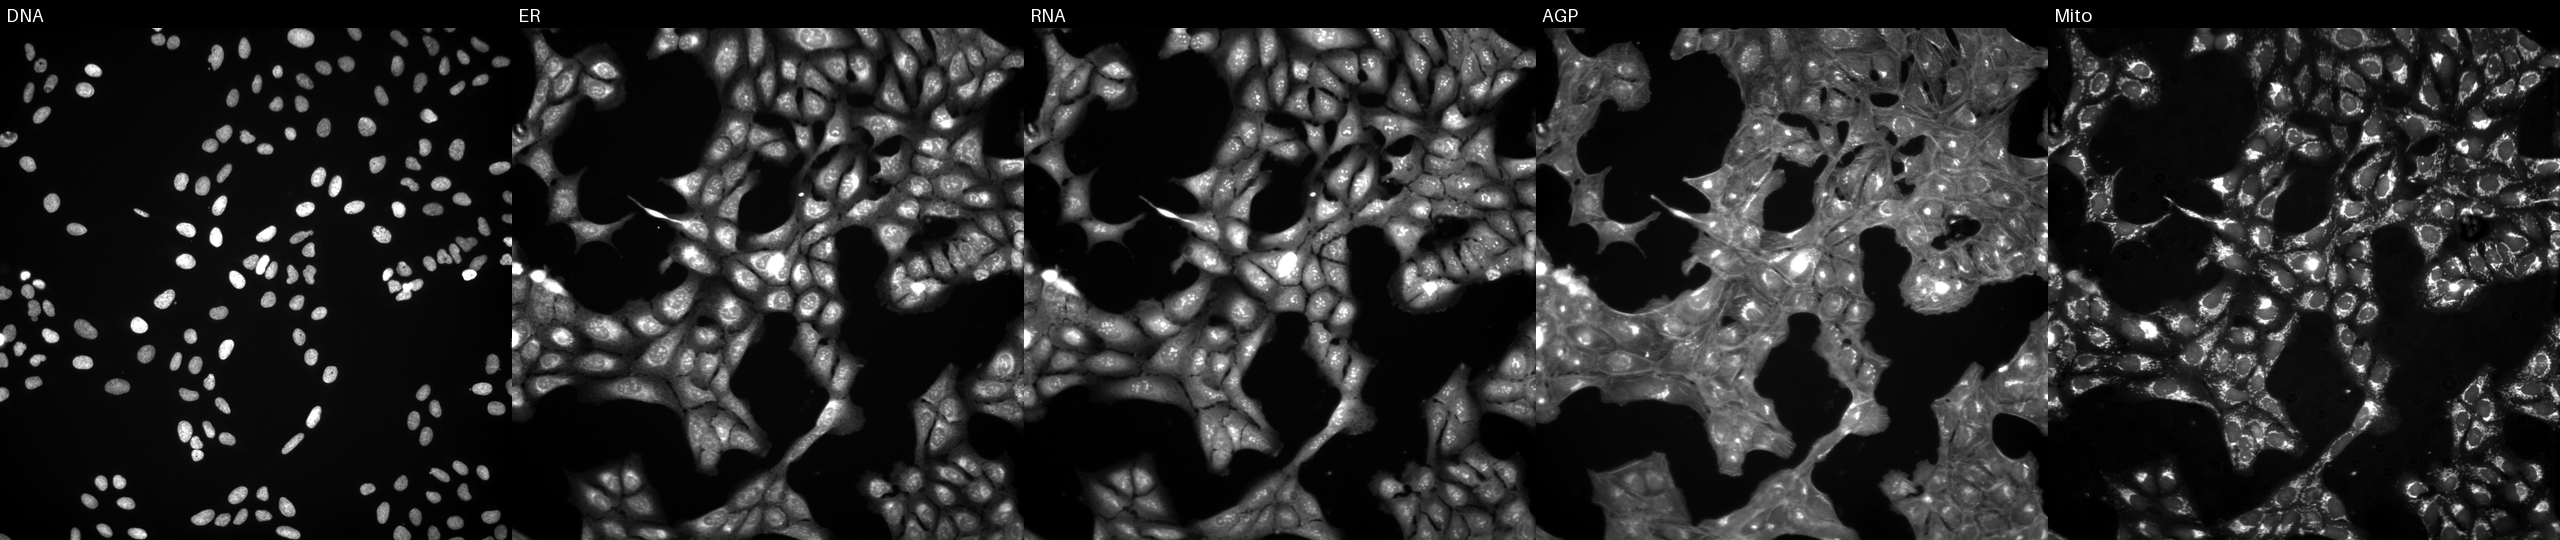
JUMP Cell Painting — COMPOUND plate. U2OS cells exposed to a small-molecule compound [SMILES: COc1ccc(-c2csc3ncn(C(C)C(=O)OC4CCCCC4)c(=O)c23)cc1]. From left to right: Hoechst 33342, concanavalin A, SYTO 14, phalloidin and WGA, MitoTracker.